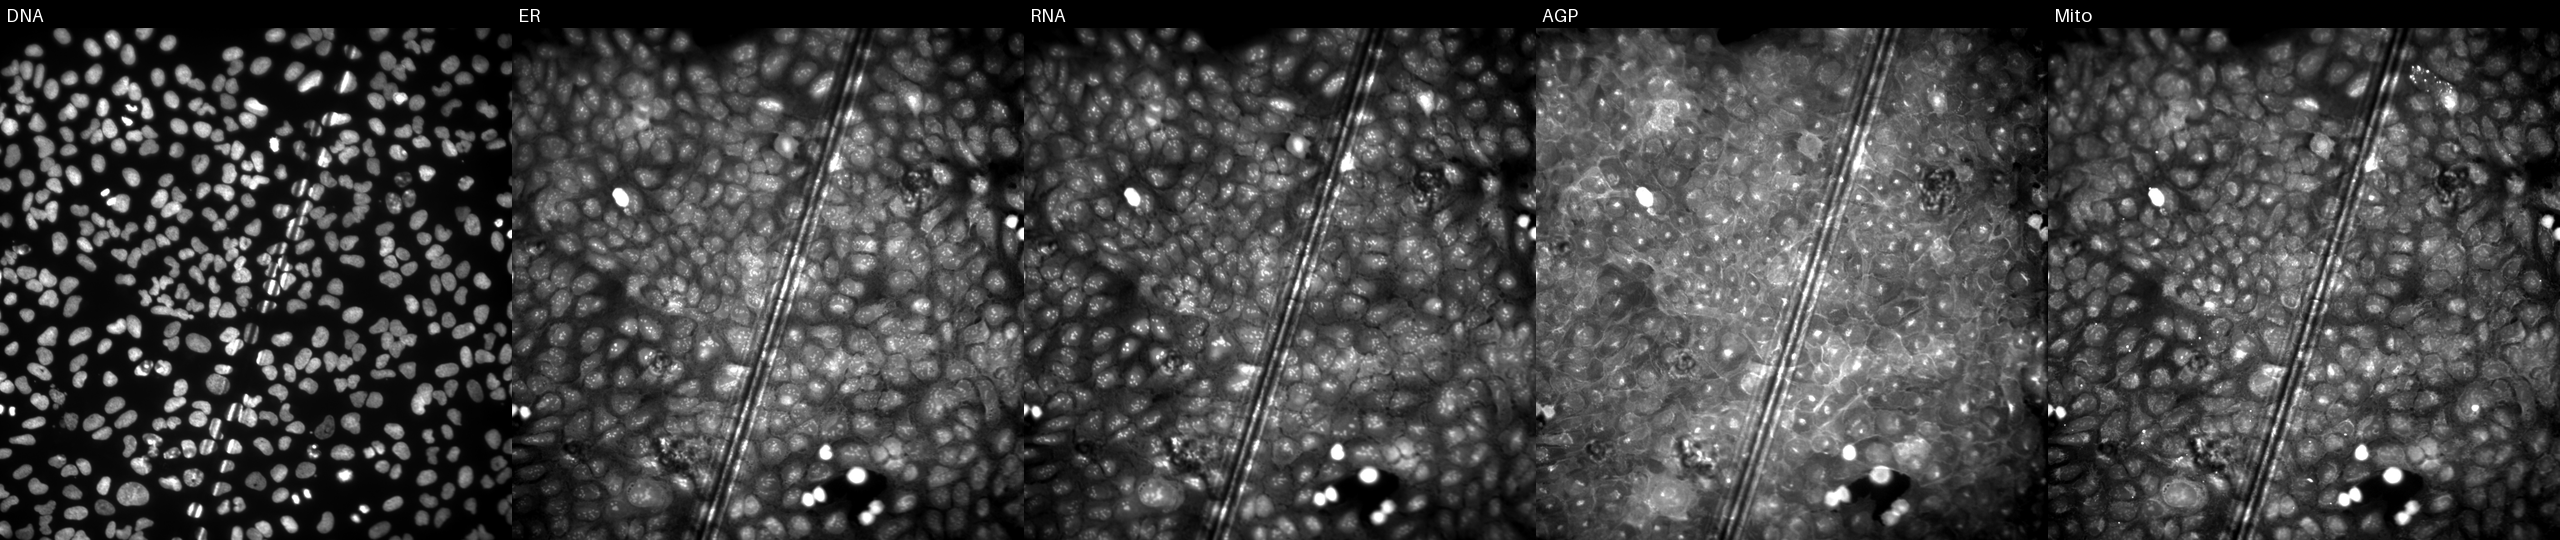
This image strip shows the five Cell Painting channels for a single field of U2OS cells treated with a small-molecule compound (JUMP id JCP2022_053390). The five panels, left to right, show DNA, ER, RNA, AGP, and Mito.